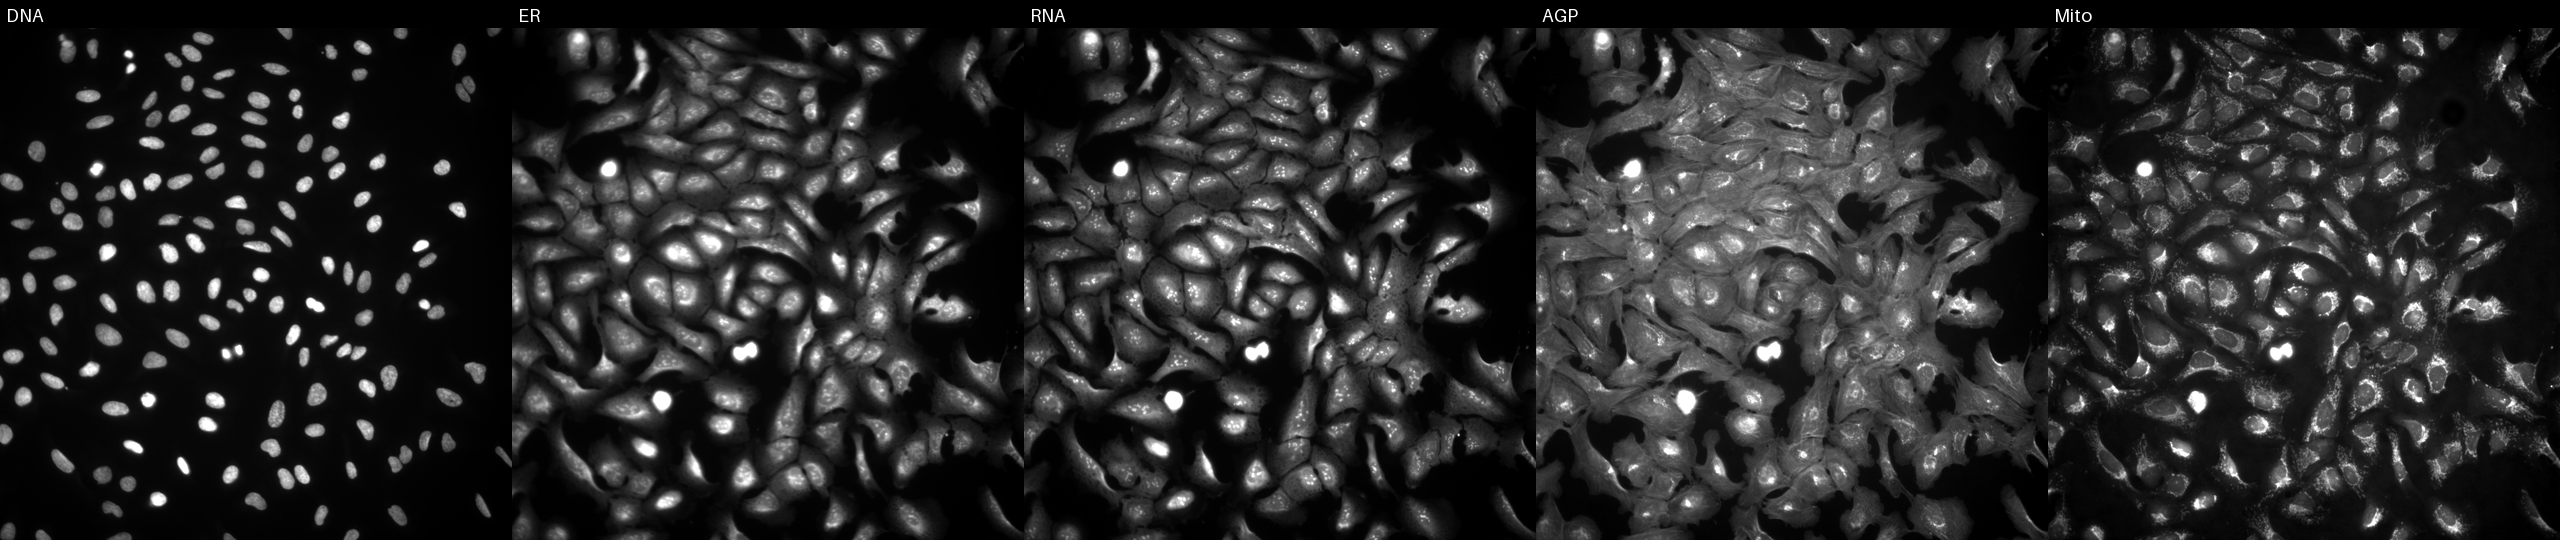
Panels show, left to right, Hoechst 33342, concanavalin A, SYTO 14, phalloidin and WGA, MitoTracker. U2OS osteosarcoma cells transduced with an ORF construct for LHPP (JUMP id JCP2022_908242). Cell Painting assay, JUMP-CP dataset.